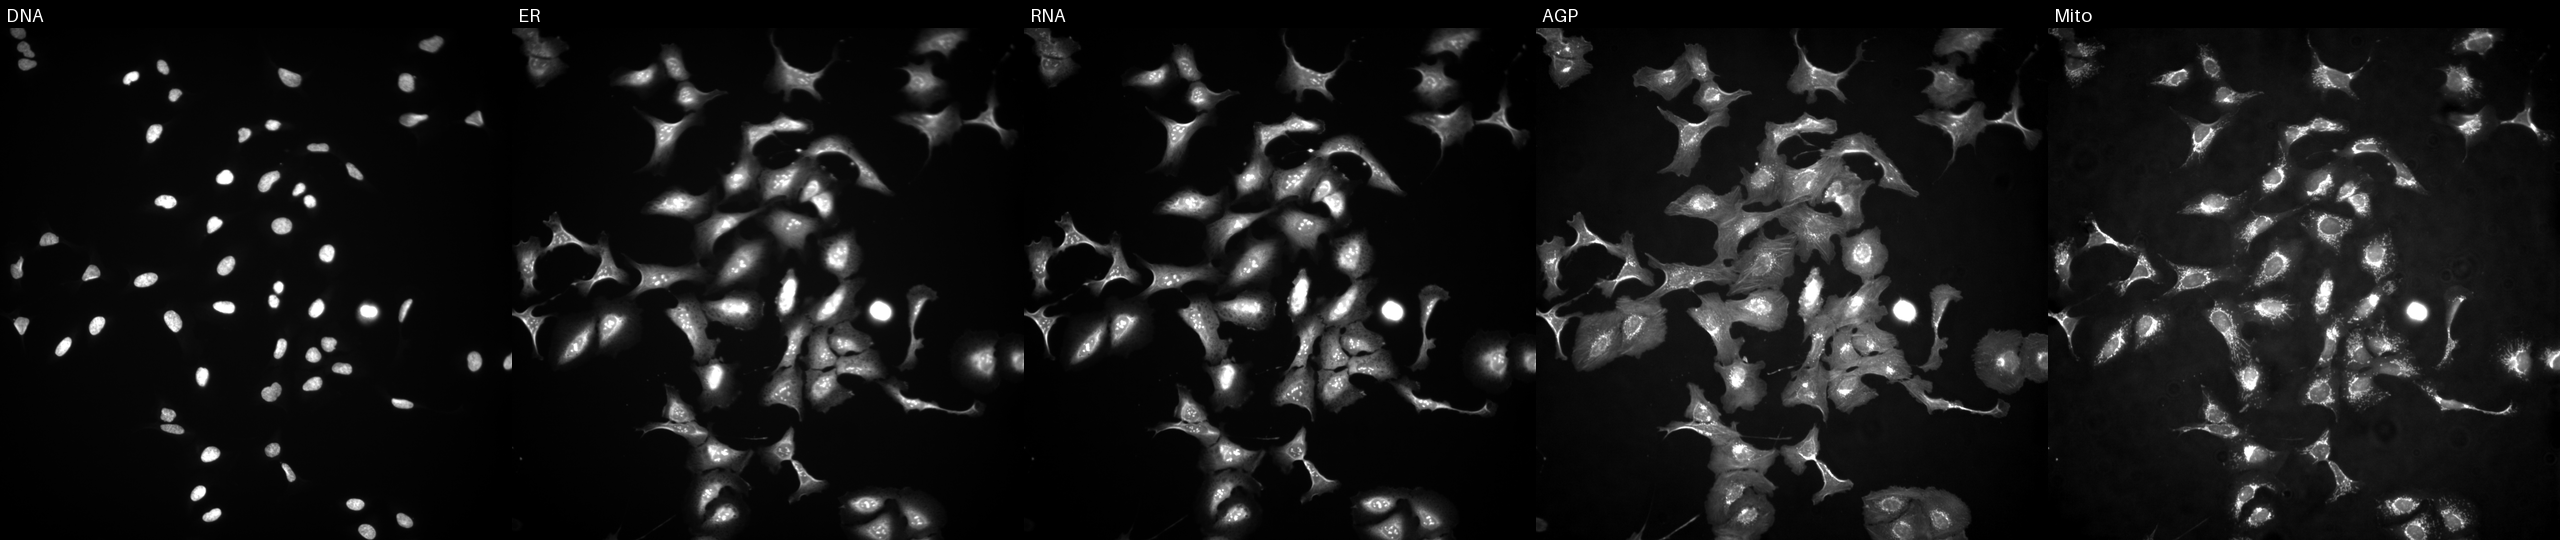
High-content fluorescence microscopy (Cell Painting). Cell line: U2OS. Perturbation: transduced with an ORF construct for PHF19. From left to right: Hoechst 33342, concanavalin A, SYTO 14, phalloidin and WGA, MitoTracker.